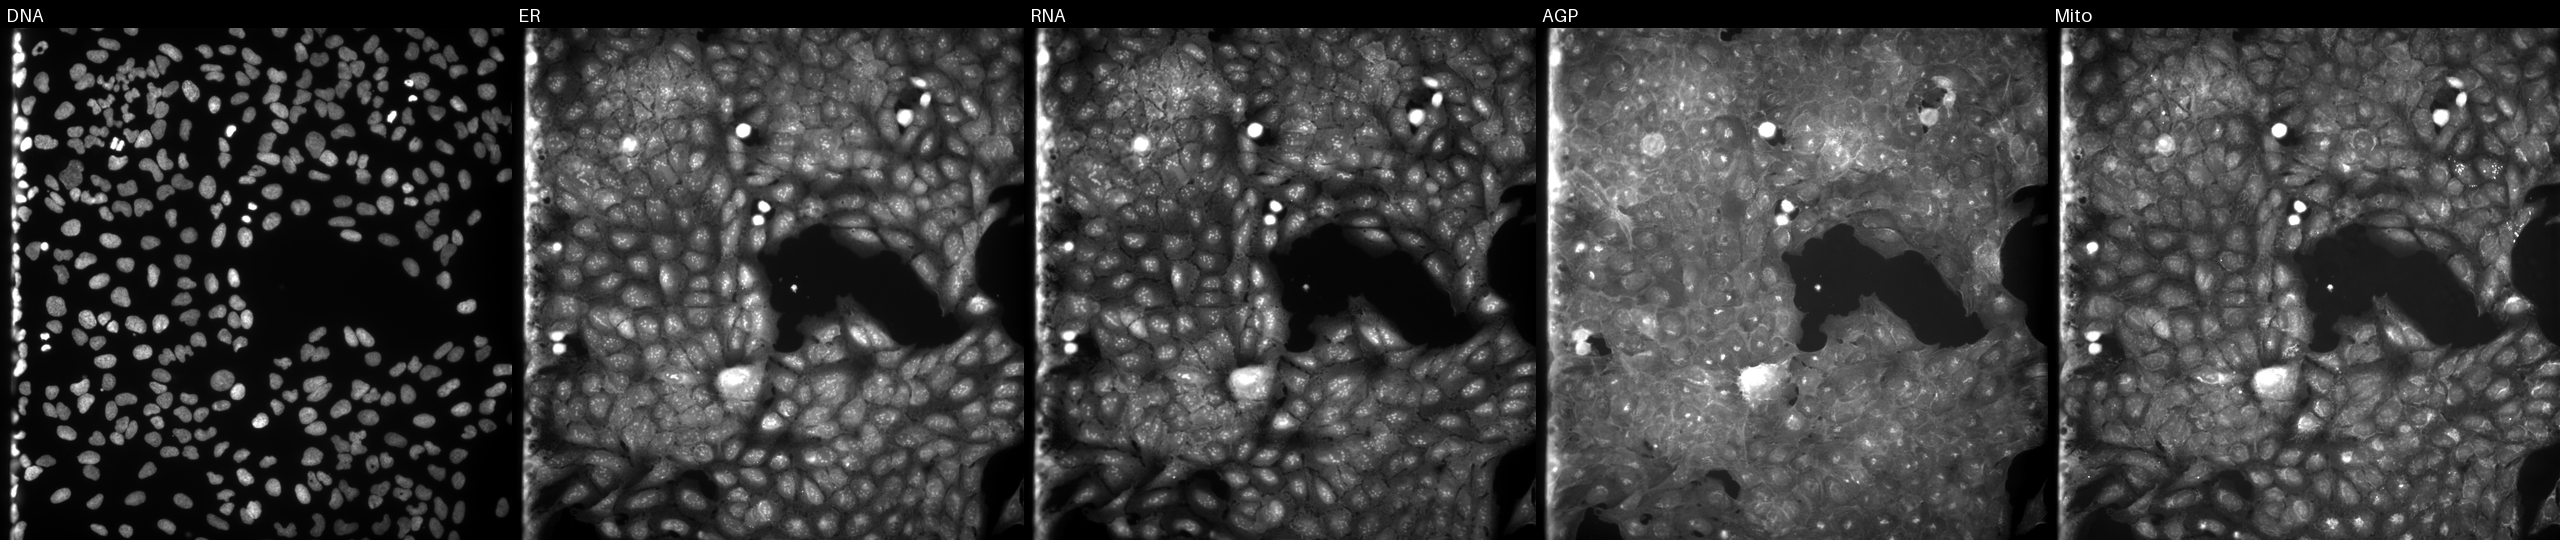
This image strip shows the five Cell Painting channels for a single field of U2OS cells treated with a small-molecule compound (InChIKey DOMNEGVPSIUZGT-UHFFFAOYSA-N) (JUMP id JCP2022_017221). The five panels, left to right, show DNA (nuclei); ER (endoplasmic reticulum); RNA (nucleoli and cytoplasmic RNA); AGP (actin cytoskeleton, Golgi, and plasma membrane); Mito (mitochondria). Source 9, plate GR00003382, well L13.